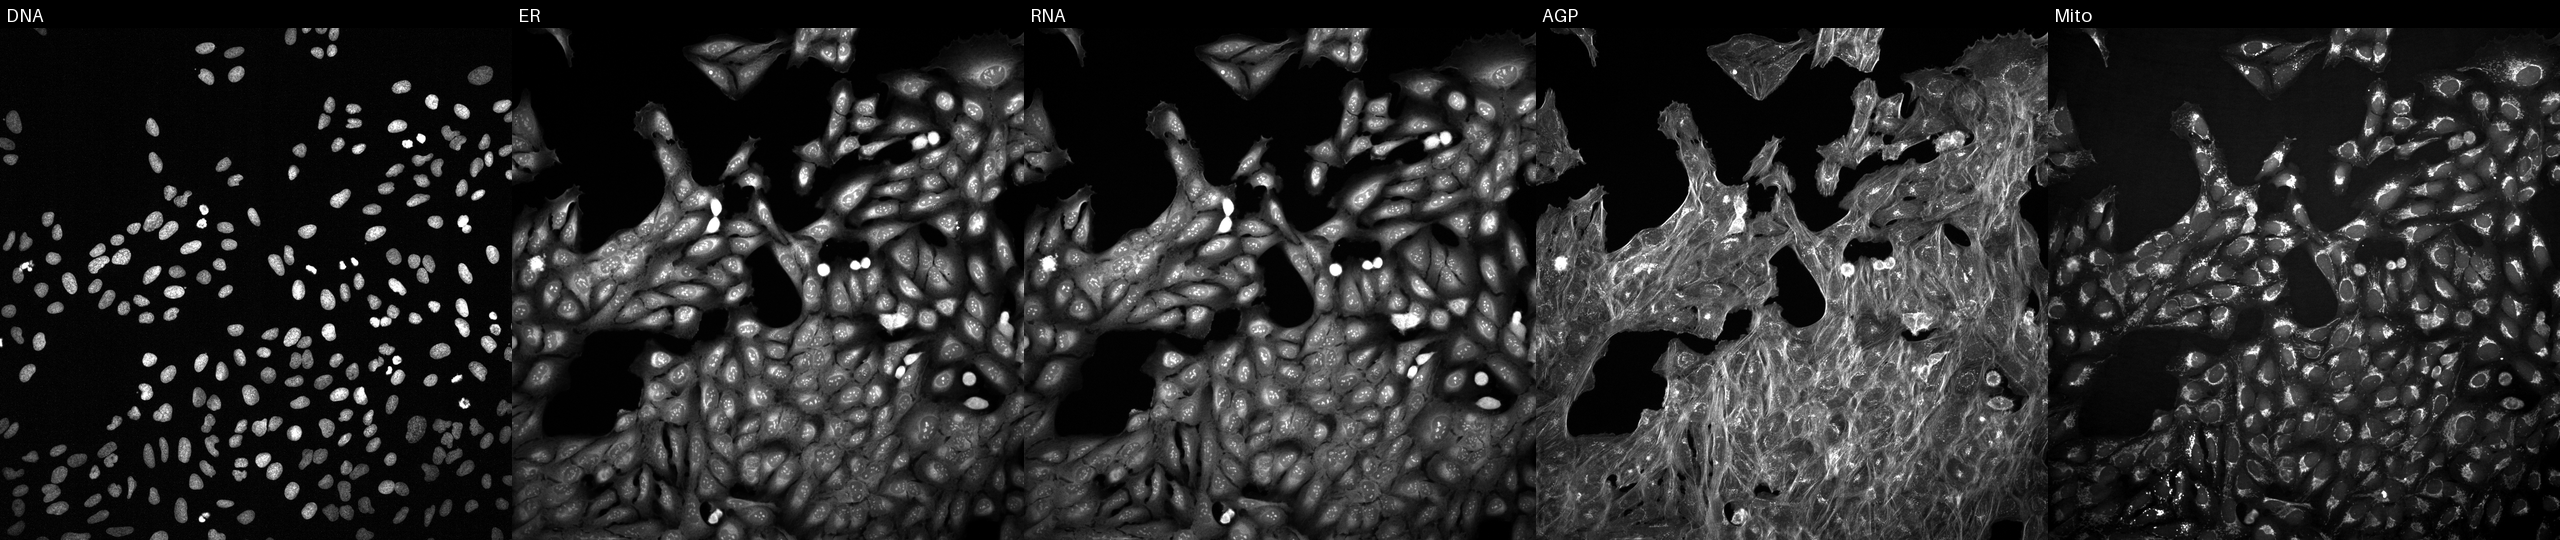
Channels (left→right): DNA (nuclei); ER (endoplasmic reticulum); RNA (nucleoli and cytoplasmic RNA); AGP (actin cytoskeleton, Golgi, and plasma membrane); Mito (mitochondria). U2OS osteosarcoma cells treated with a small-molecule compound (JUMP id JCP2022_115134). Cell Painting assay, JUMP-CP dataset.